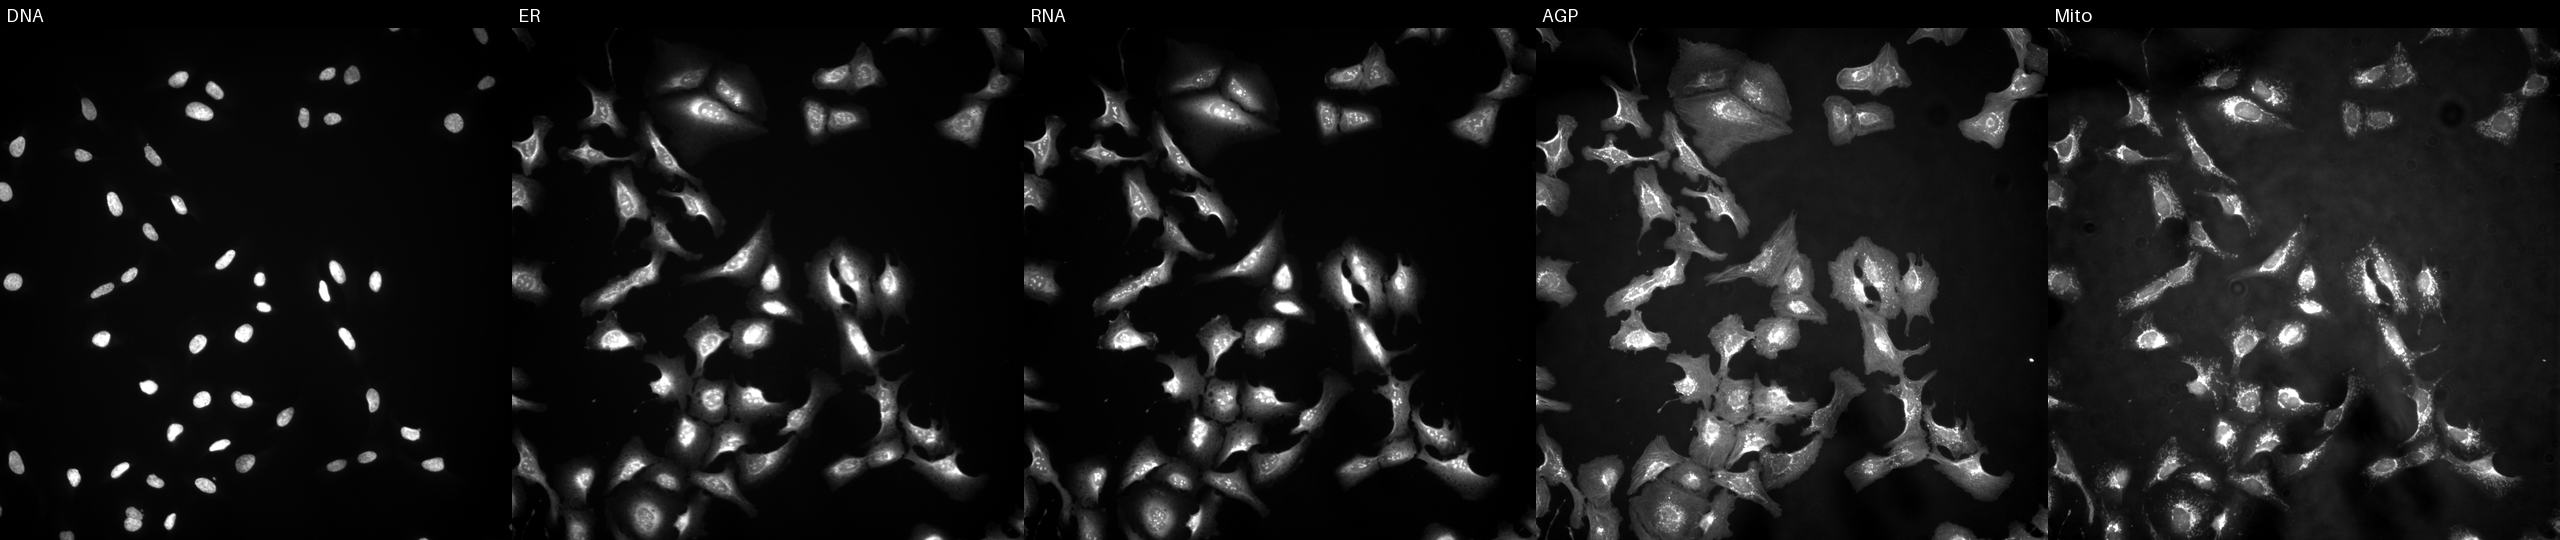
U2OS cells, Cell Painting assay, transduced with an ORF construct for CLDND2. The five panels, left to right, show DNA (nuclei); ER (endoplasmic reticulum); RNA (nucleoli and cytoplasmic RNA); AGP (actin cytoskeleton, Golgi, and plasma membrane); Mito (mitochondria). Each panel is percentile-stretched 16-bit fluorescence.